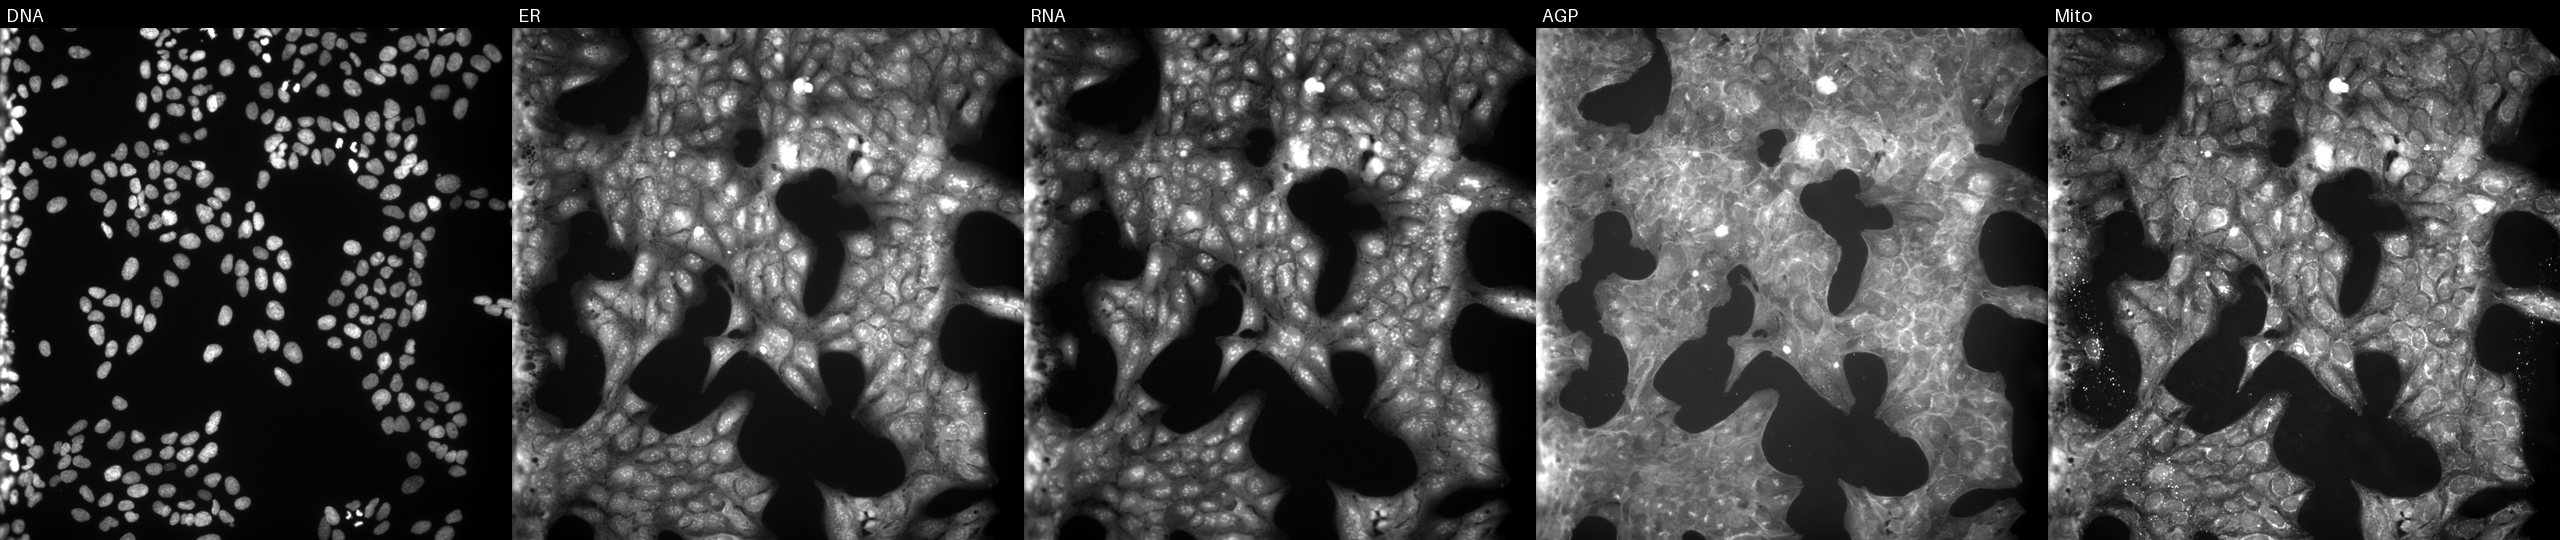
JUMP Cell Painting — COMPOUND plate. U2OS cells perturbed with a small-molecule compound (InChIKey IBCXZJCWDGCXQT-UHFFFAOYSA-N) [SMILES: c1ccc(-c2[nH]ncc2-c2ccnc3ccccc23)nc1]. From left to right: DNA, ER, RNA, AGP, and Mito. Source 9, plate GR00003382, well E25.